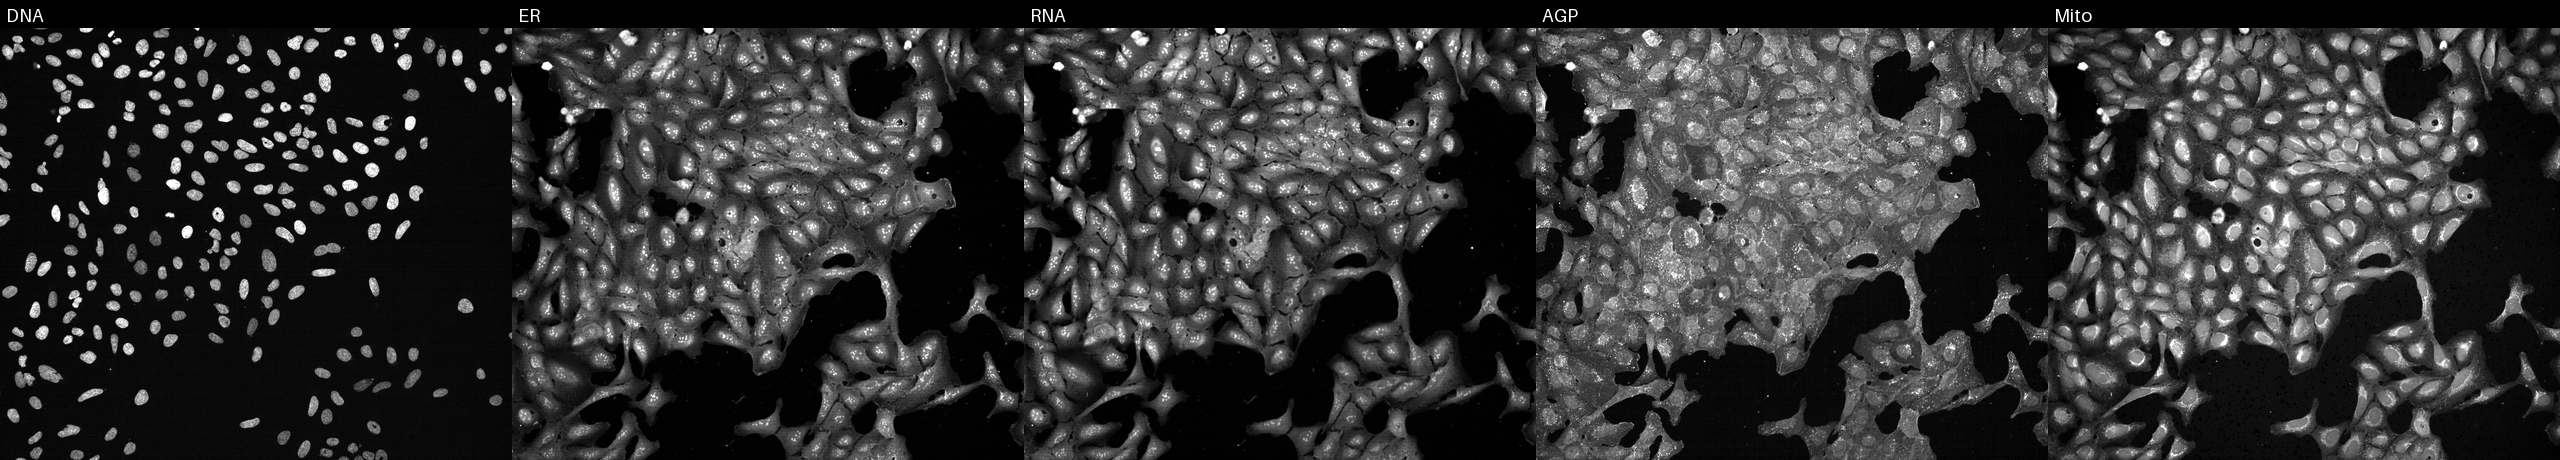
High-content fluorescence microscopy (Cell Painting). Cell line: U2OS. Perturbation: with TNFRSF13B knocked out by CRISPR (JUMP id JCP2022_807168). From left to right: Hoechst 33342, concanavalin A, SYTO 14, phalloidin and WGA, MitoTracker.